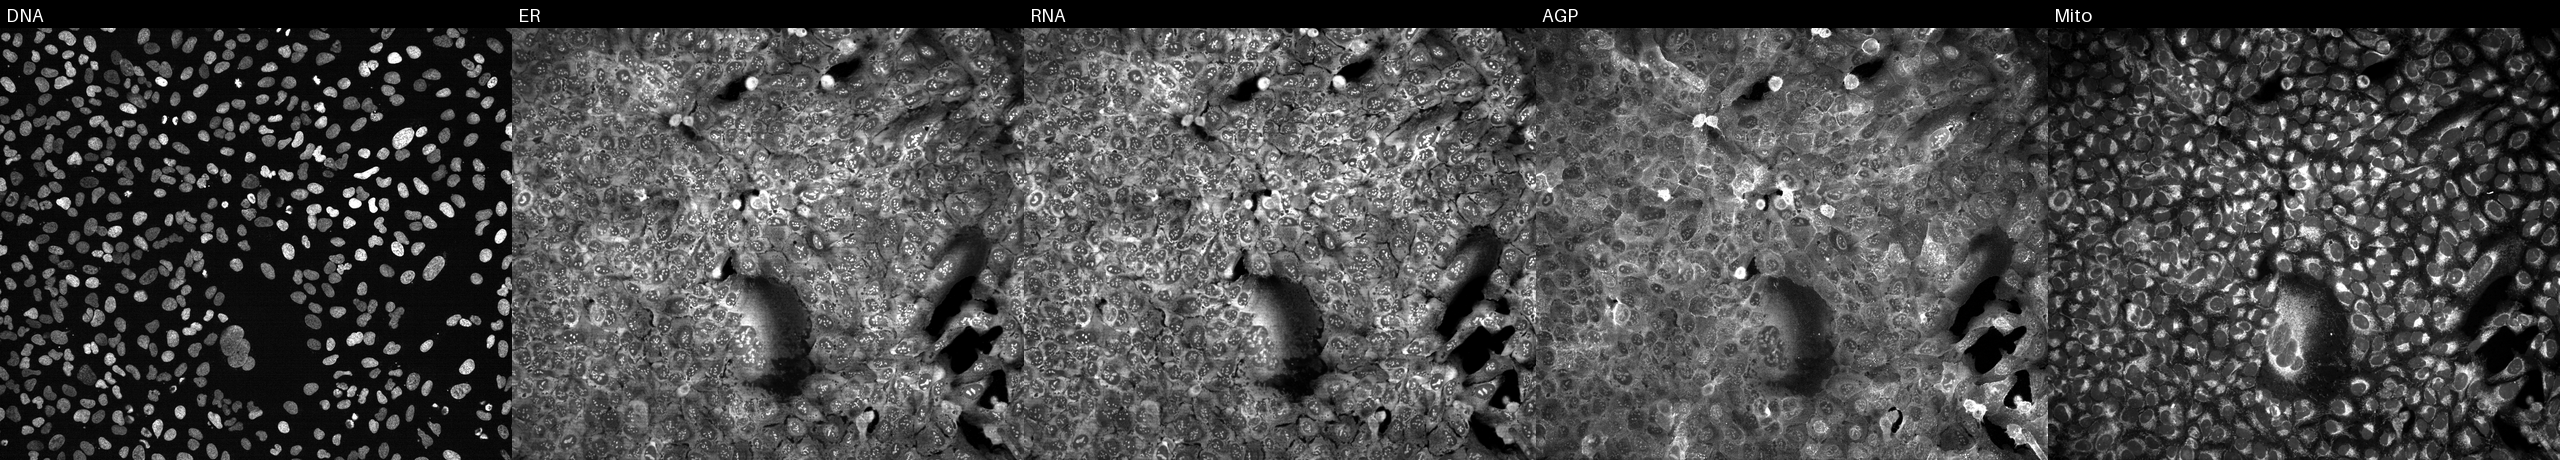
JUMP Cell Painting — CRISPR plate. U2OS cells following CRISPR knockout of GNS (JUMP id JCP2022_802782). From left to right: DNA (nuclei); ER (endoplasmic reticulum); RNA (nucleoli and cytoplasmic RNA); AGP (actin cytoskeleton, Golgi, and plasma membrane); Mito (mitochondria).